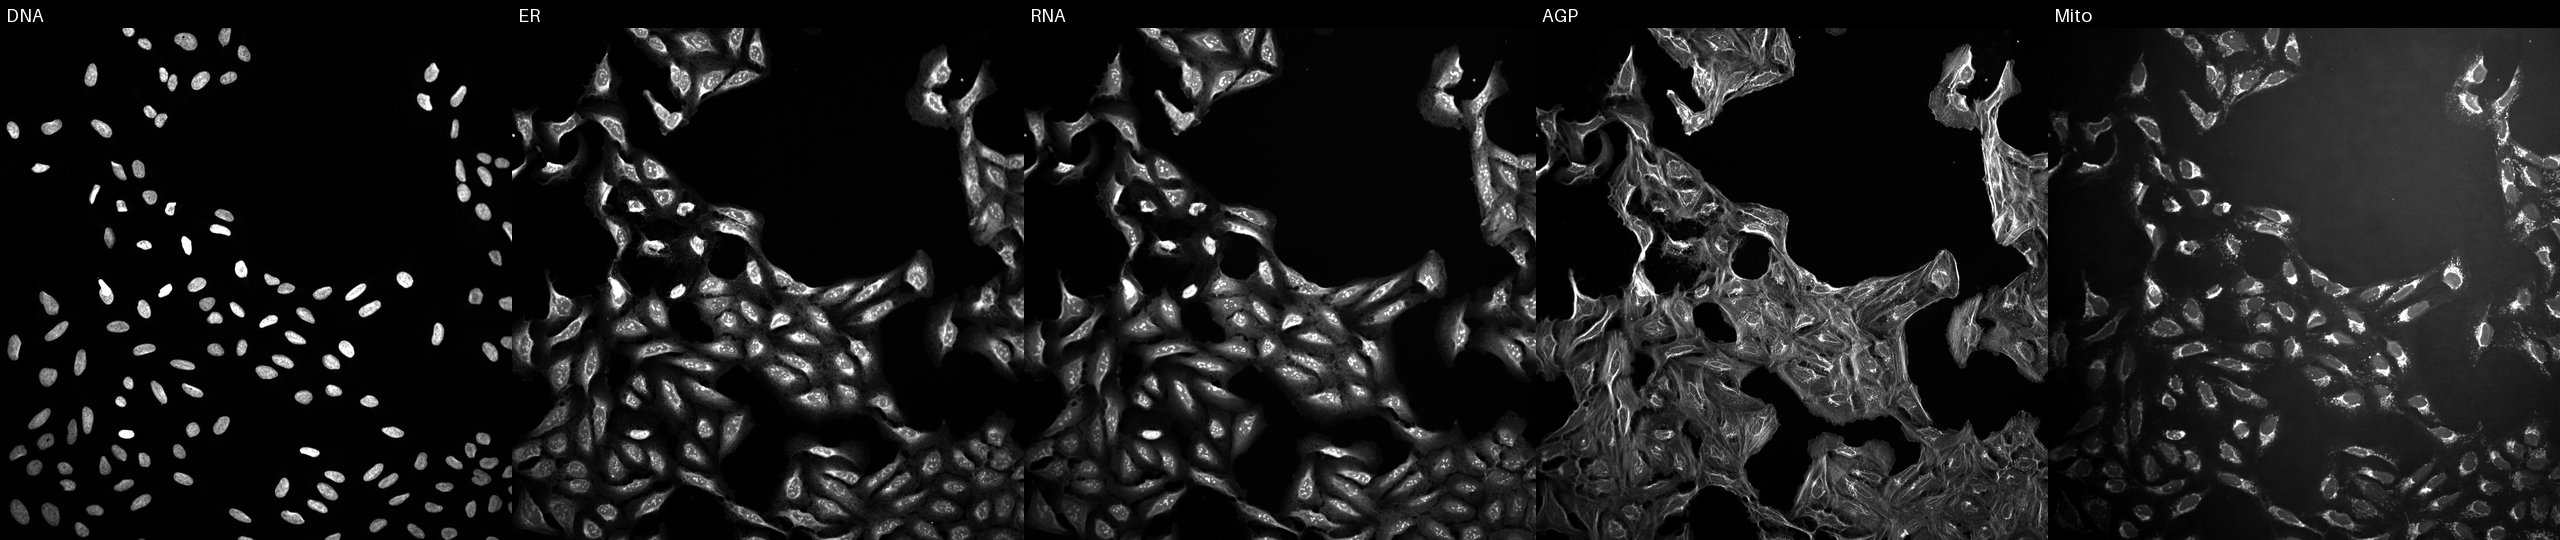
Channels (left→right): DNA (nuclei); ER (endoplasmic reticulum); RNA (nucleoli and cytoplasmic RNA); AGP (actin cytoskeleton, Golgi, and plasma membrane); Mito (mitochondria). U2OS osteosarcoma cells treated with a small-molecule compound (InChIKey VFSVKVQMZDJFQX-UHFFFAOYSA-N) (JUMP id JCP2022_093678). Cell Painting assay, JUMP-CP dataset.